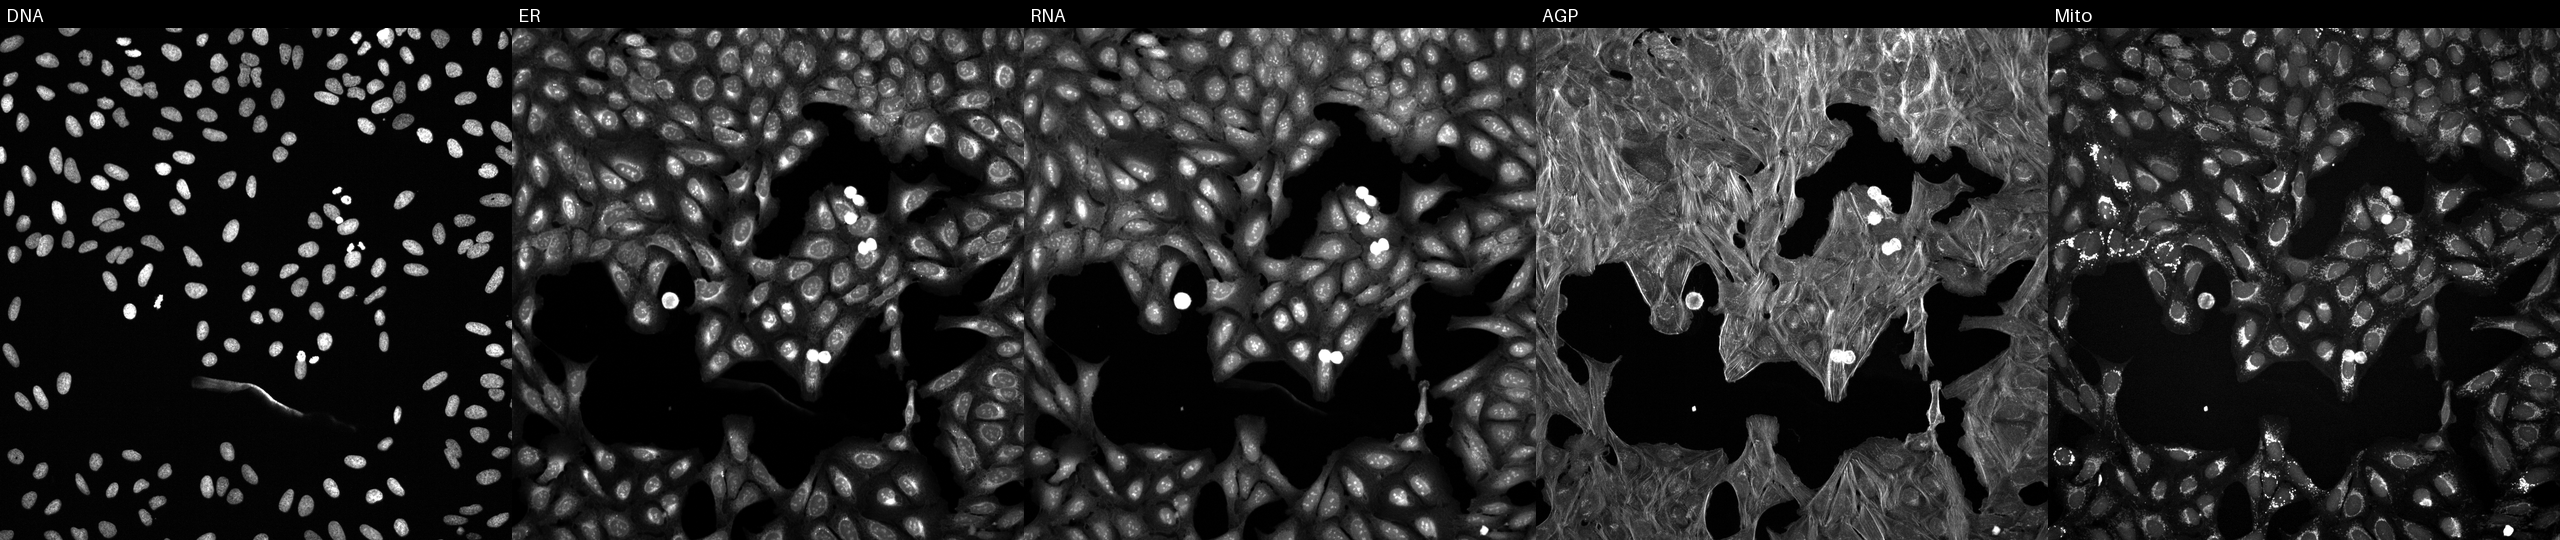
High-content fluorescence microscopy (Cell Painting). Cell line: U2OS. Perturbation: treated with DMSO vehicle only (negative control) (JUMP id JCP2022_033924). Panels show, left to right, Hoechst 33342, concanavalin A, SYTO 14, phalloidin and WGA, MitoTracker.